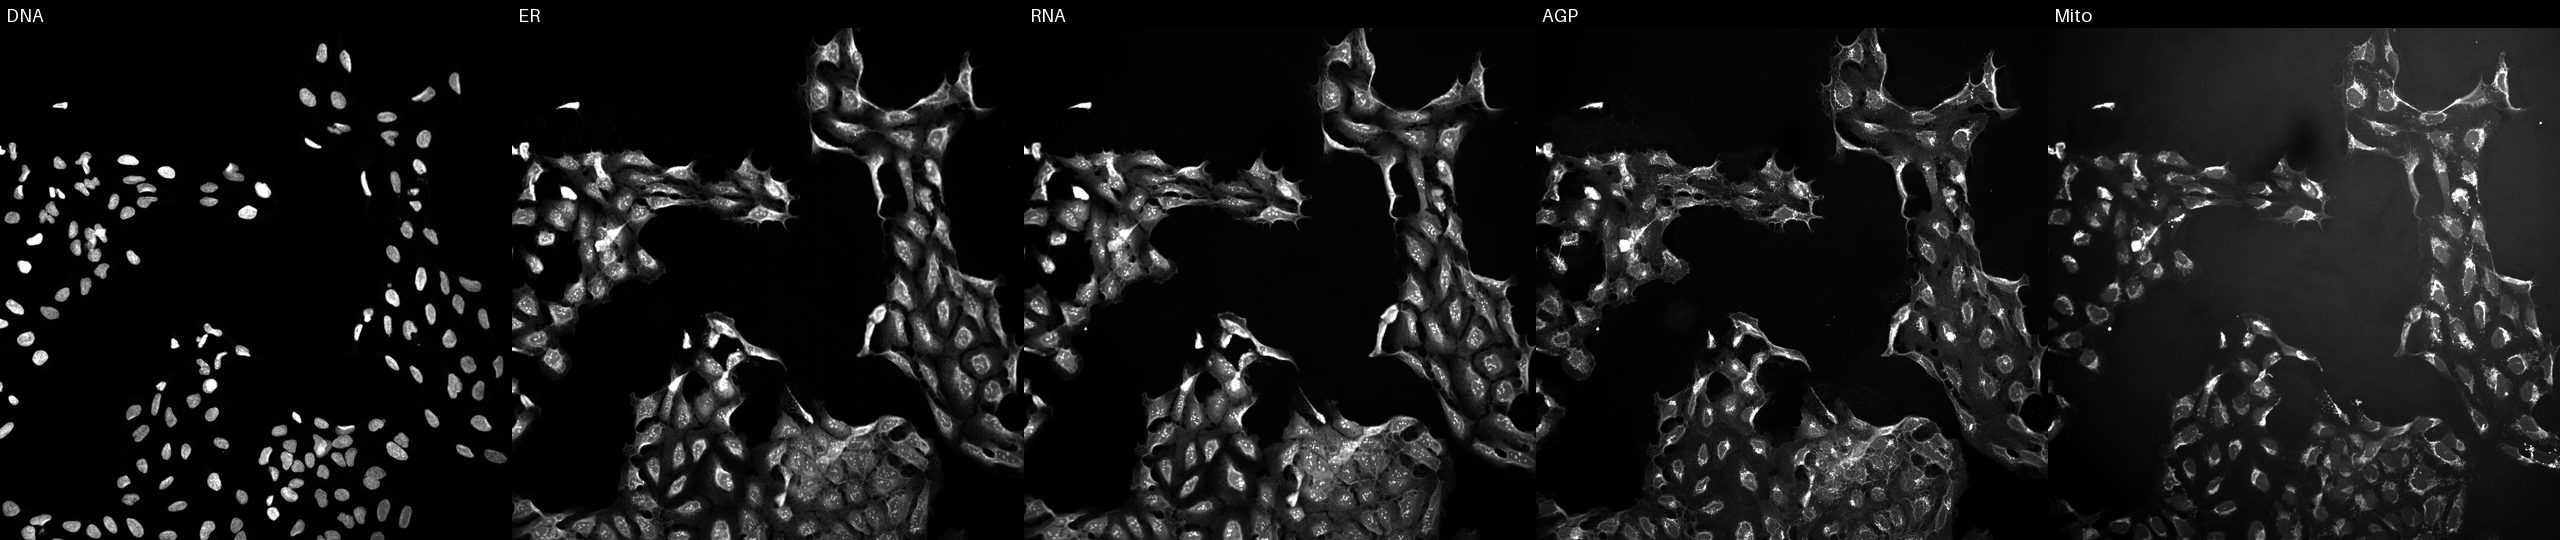
U2OS cells, Cell Painting assay, perturbed with a small-molecule compound (InChIKey NZHGWWWHIYHZNX-UHFFFAOYSA-N) [SMILES: COc1ccc(C=CC(=O)Nc2ccccc2C(=O)O)cc1OC] (JUMP id JCP2022_062326). Panels show, left to right, Hoechst 33342, concanavalin A, SYTO 14, phalloidin and WGA, MitoTracker. Each panel is percentile-stretched 16-bit fluorescence.